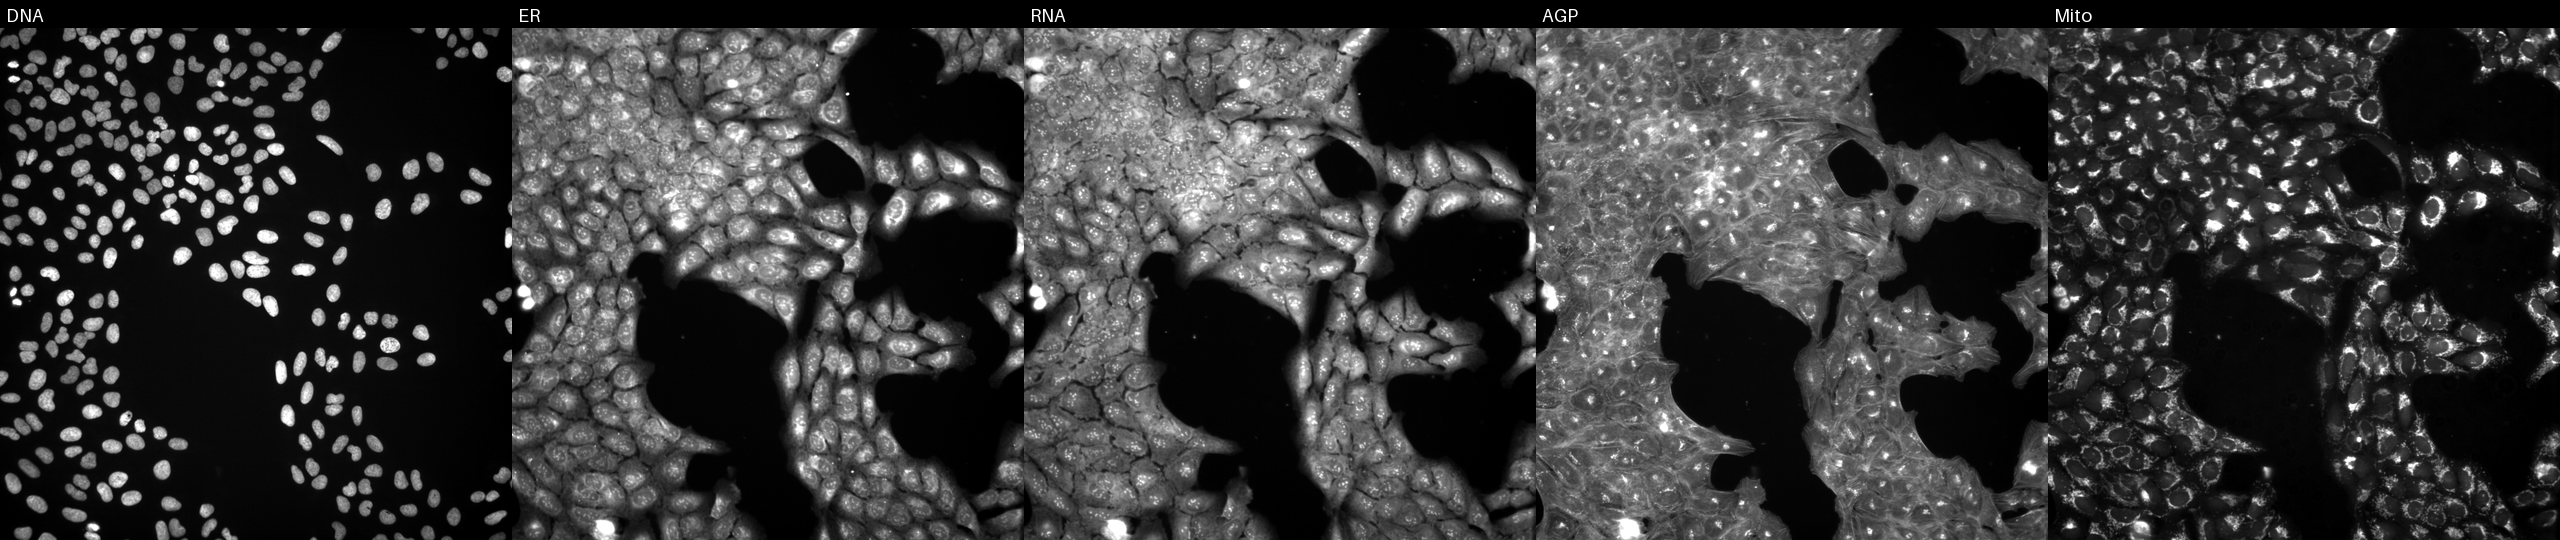
U2OS cells, Cell Painting assay, treated with a small-molecule compound (InChIKey NUOJETVSCSIFPX-UHFFFAOYSA-N). From left to right: DNA (nuclei); ER (endoplasmic reticulum); RNA (nucleoli and cytoplasmic RNA); AGP (actin cytoskeleton, Golgi, and plasma membrane); Mito (mitochondria). Each panel is percentile-stretched 16-bit fluorescence.